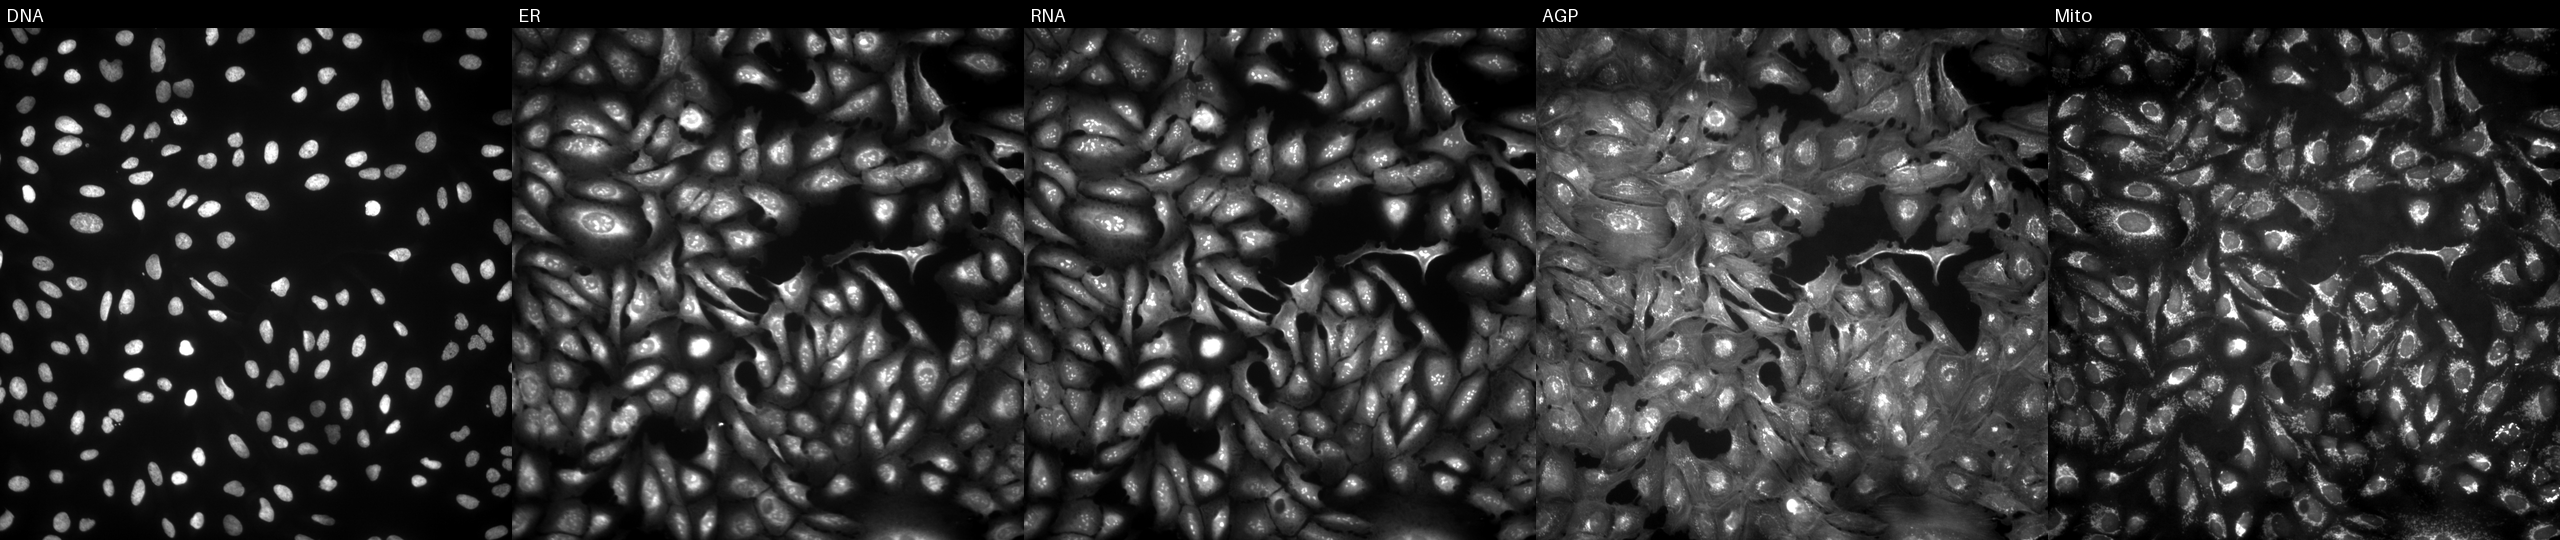
U2OS cells, Cell Painting assay, overexpressing S100PBP via ORF transduction (JUMP id JCP2022_908281). From left to right: DNA (nuclei); ER (endoplasmic reticulum); RNA (nucleoli and cytoplasmic RNA); AGP (actin cytoskeleton, Golgi, and plasma membrane); Mito (mitochondria). Each panel is percentile-stretched 16-bit fluorescence.